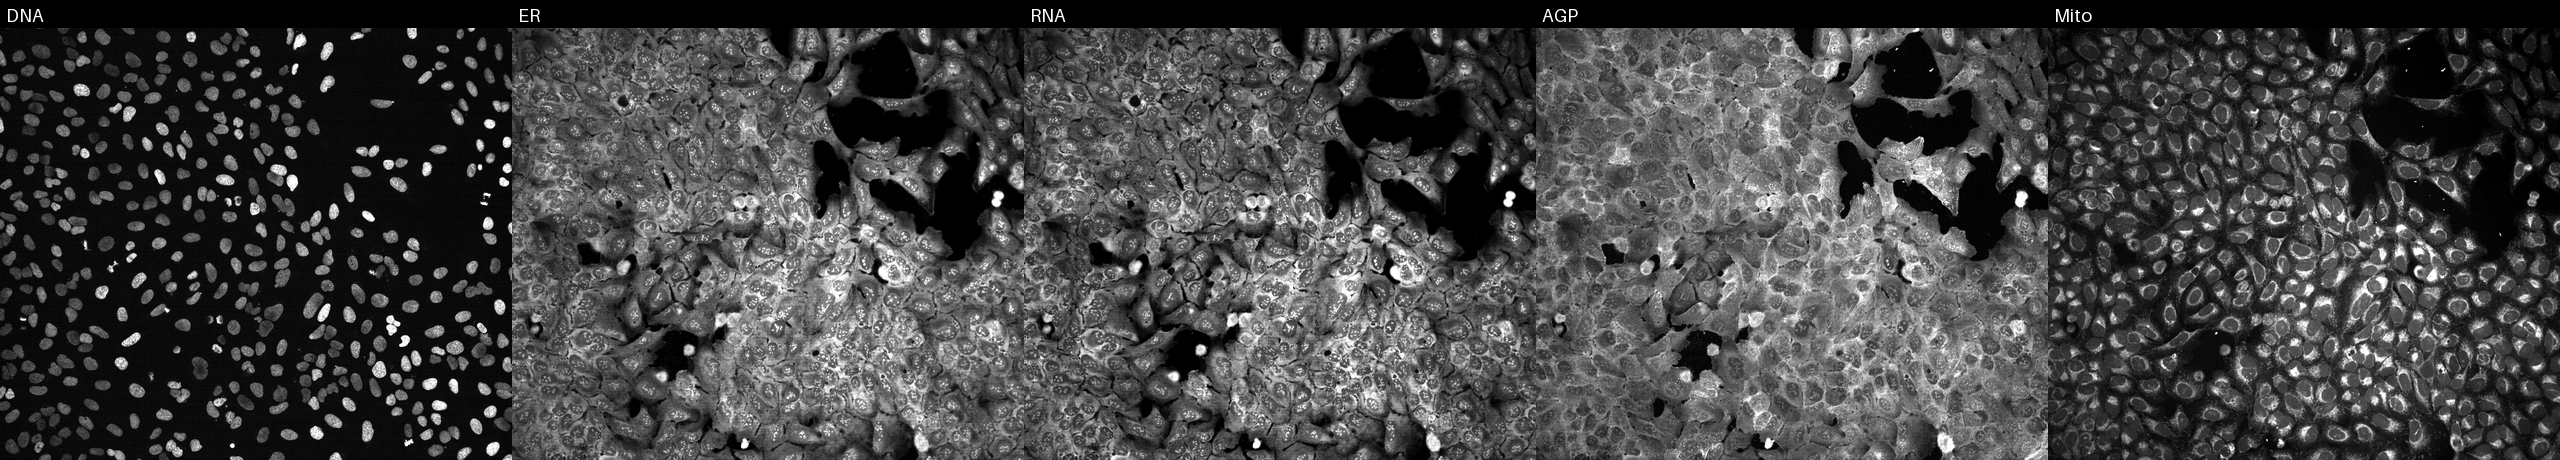
From left to right: DNA, ER, RNA, AGP, and Mito. U2OS osteosarcoma cells with CD302 knocked out by CRISPR (JUMP id JCP2022_801154). Cell Painting assay, JUMP-CP dataset. Source 13, plate CP-CC9-R3-01, well H08.